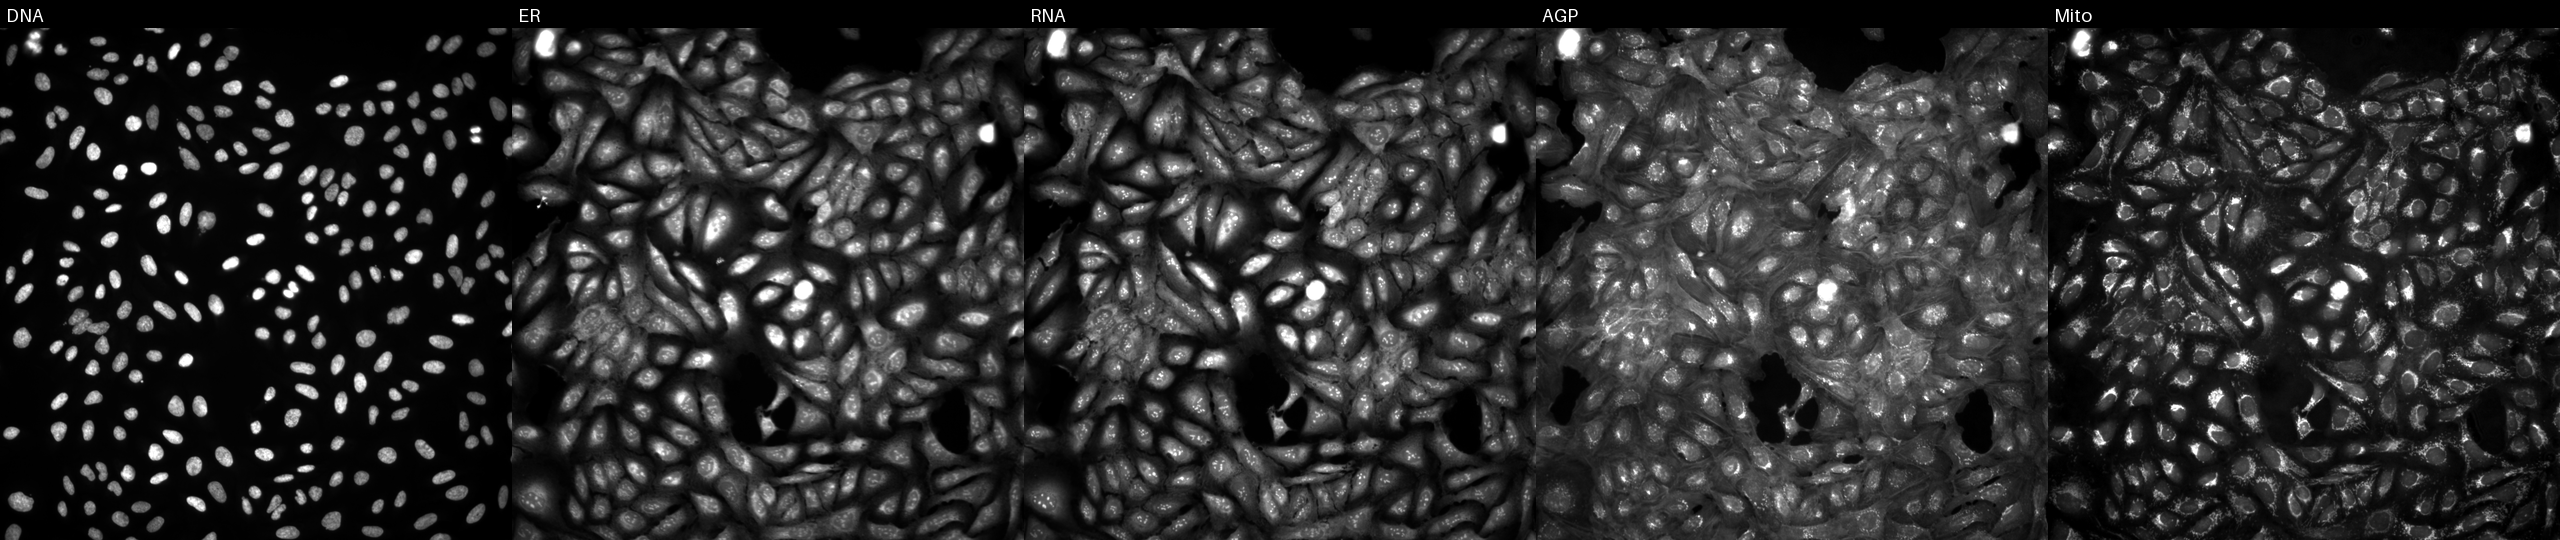
JUMP Cell Painting — ORF plate. U2OS cells untreated (empty-well control). From left to right: Hoechst 33342, concanavalin A, SYTO 14, phalloidin and WGA, MitoTracker.